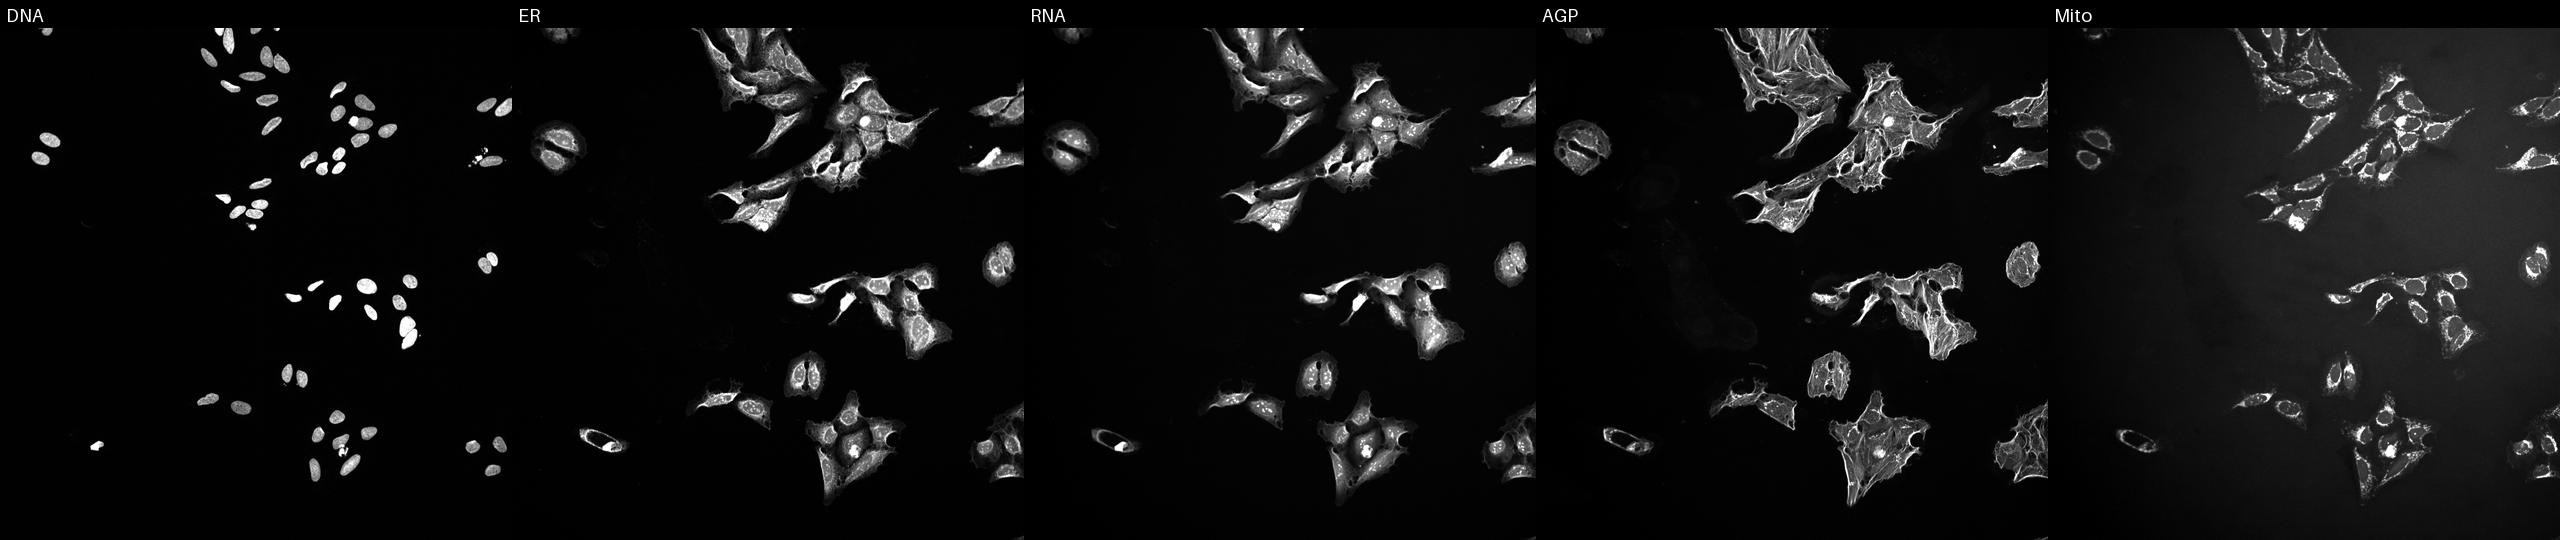
This image strip shows the five Cell Painting channels for a single field of U2OS cells treated with a small-molecule compound (InChIKey KXBDTLQSDKGAEB-UHFFFAOYSA-N) (JUMP id JCP2022_047545). Panels show, left to right, DNA, ER, RNA, AGP, and Mito. Source 10, plate Dest210726-160150, well P21.